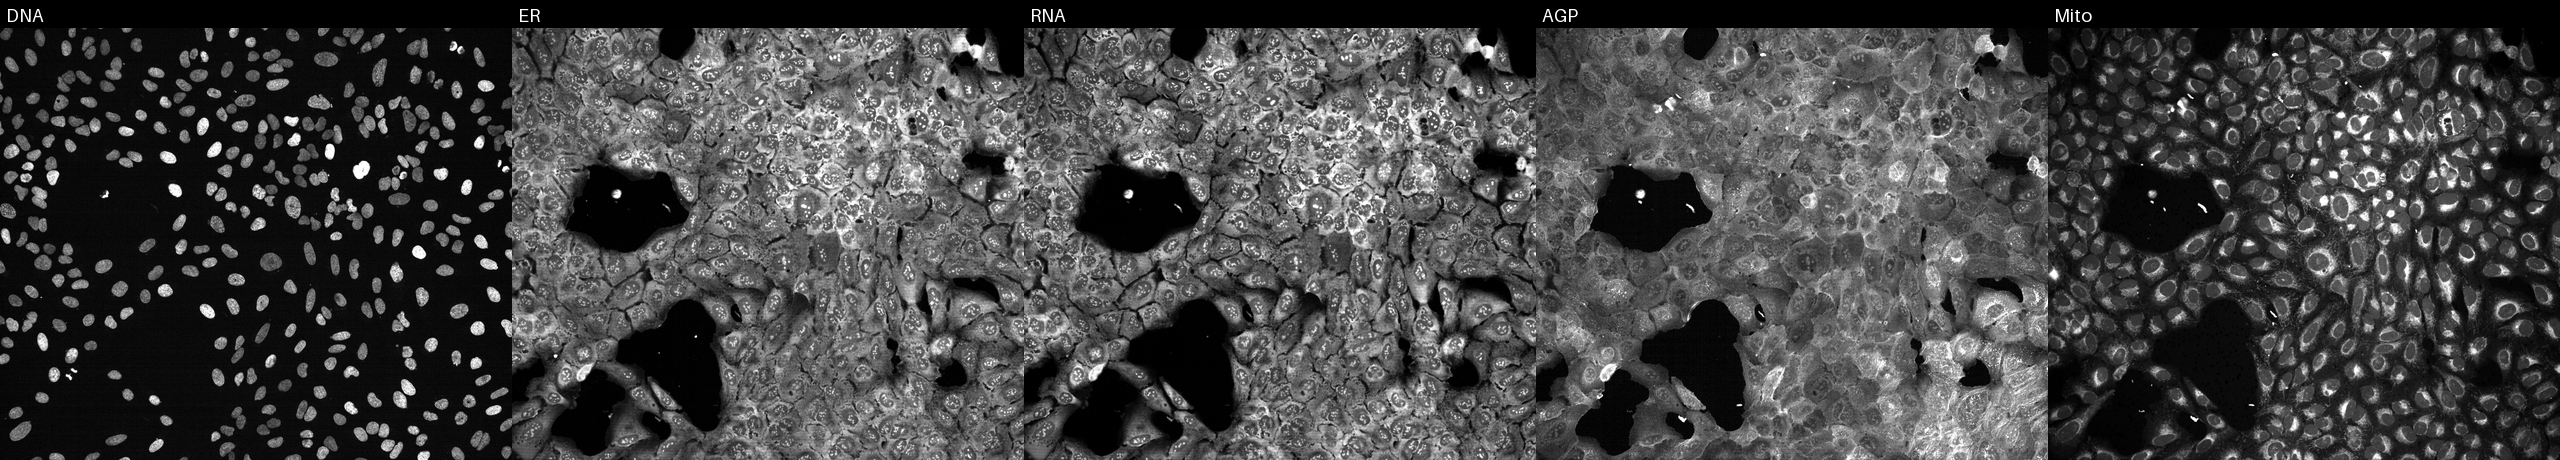
Five-channel Cell Painting image of U2OS cells with HLA-DMA knocked out by CRISPR (JUMP id JCP2022_803123). Panels show, left to right, Hoechst 33342, concanavalin A, SYTO 14, phalloidin and WGA, MitoTracker. Source 13, plate CP-CC9-R2-01, well J09.